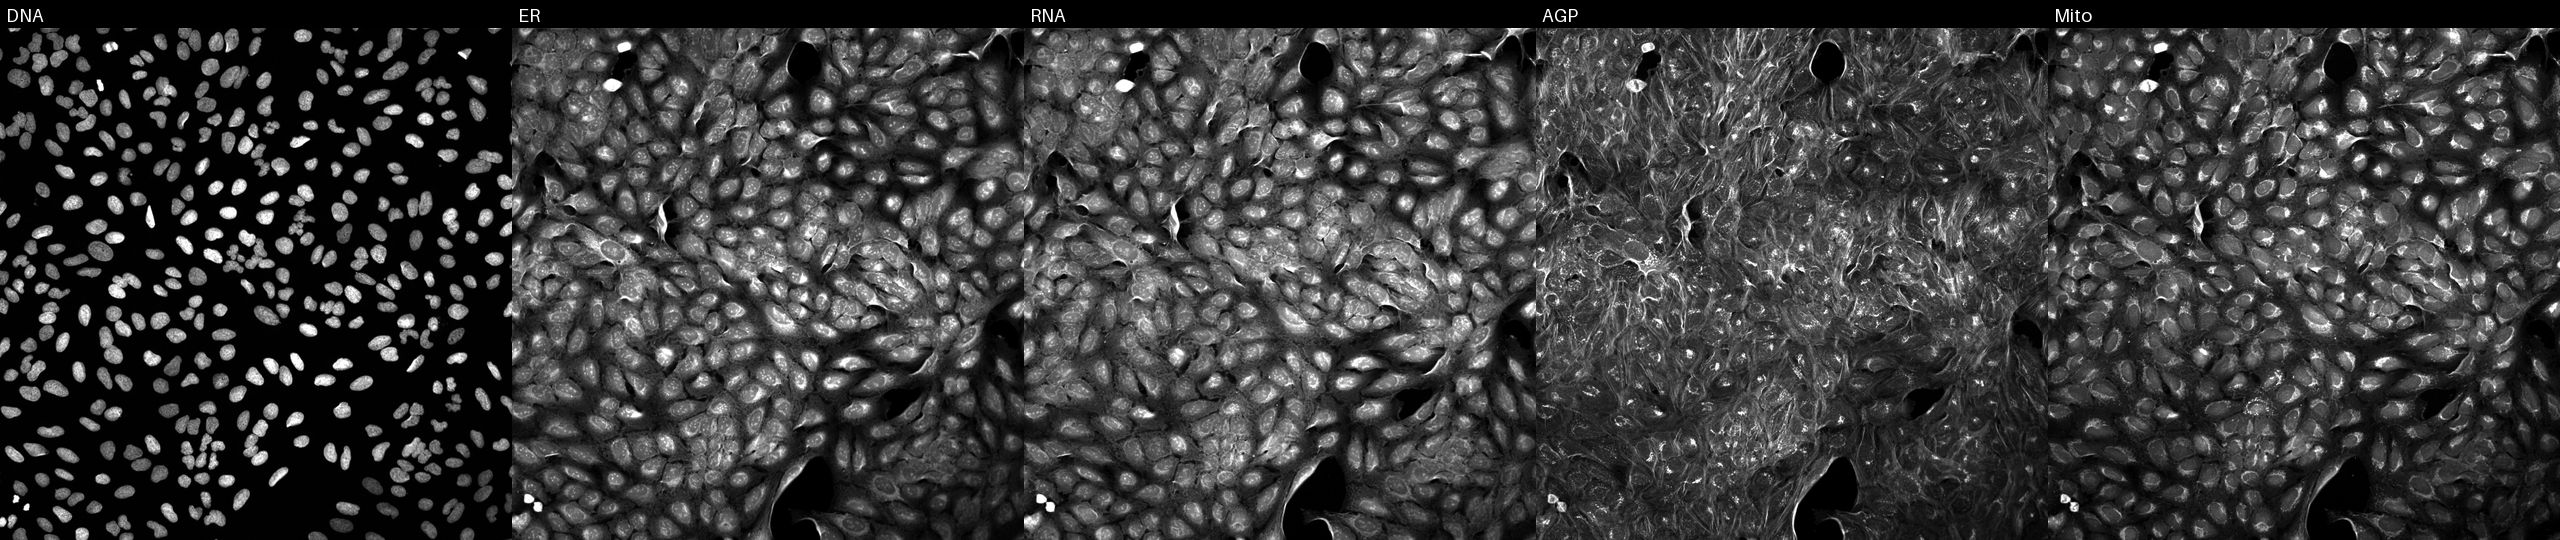
Five-channel Cell Painting image of U2OS cells treated with a small-molecule compound (InChIKey AIBSUASFZMJQCD-UHFFFAOYSA-N) (JUMP id JCP2022_001543). From left to right: DNA (nuclei); ER (endoplasmic reticulum); RNA (nucleoli and cytoplasmic RNA); AGP (actin cytoskeleton, Golgi, and plasma membrane); Mito (mitochondria).